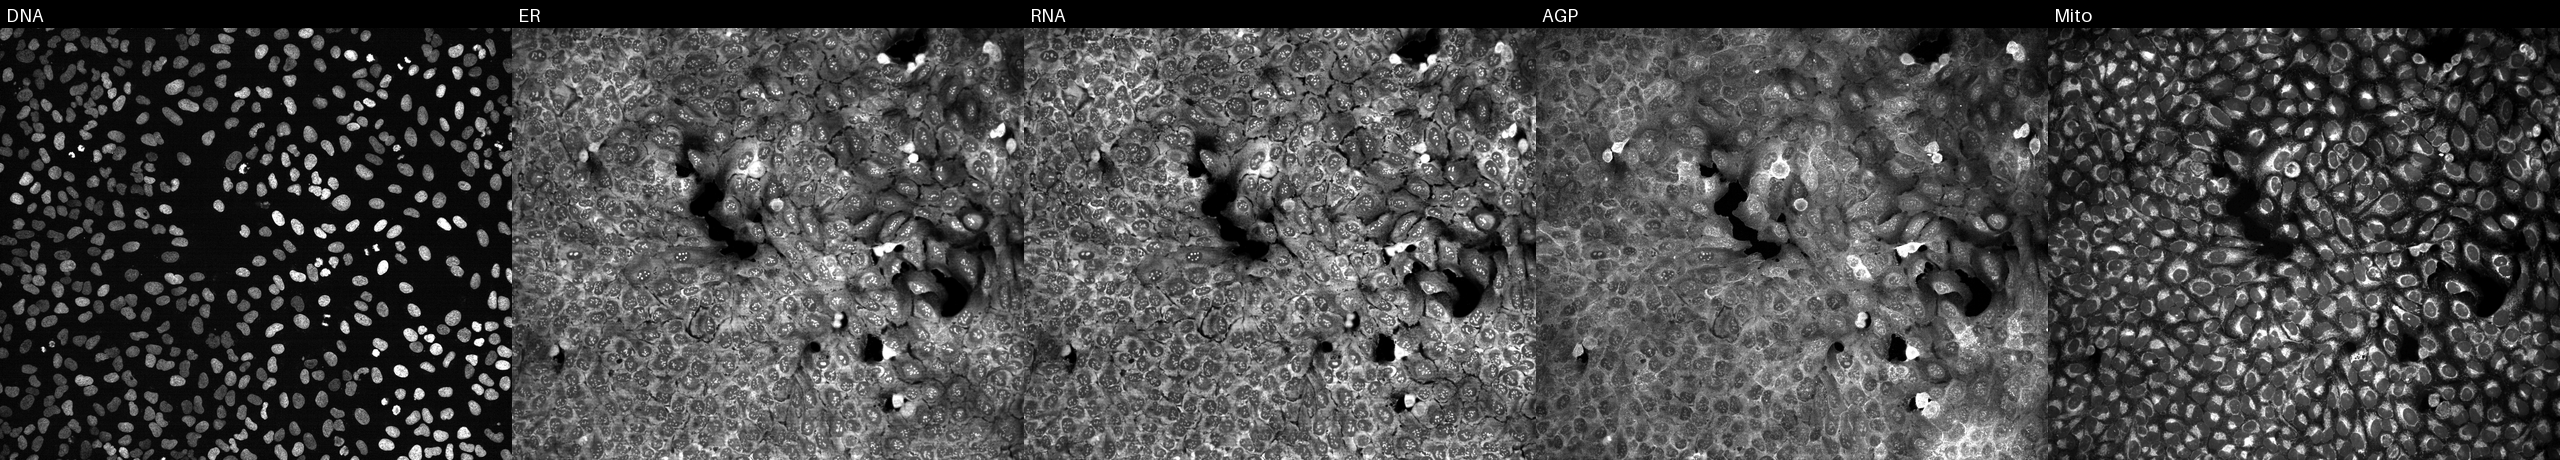
This image strip shows the five Cell Painting channels for a single field of U2OS cells following CRISPR knockout of ABHD13 (JUMP id JCP2022_800068). Panels show, left to right, DNA, ER, RNA, AGP, and Mito.